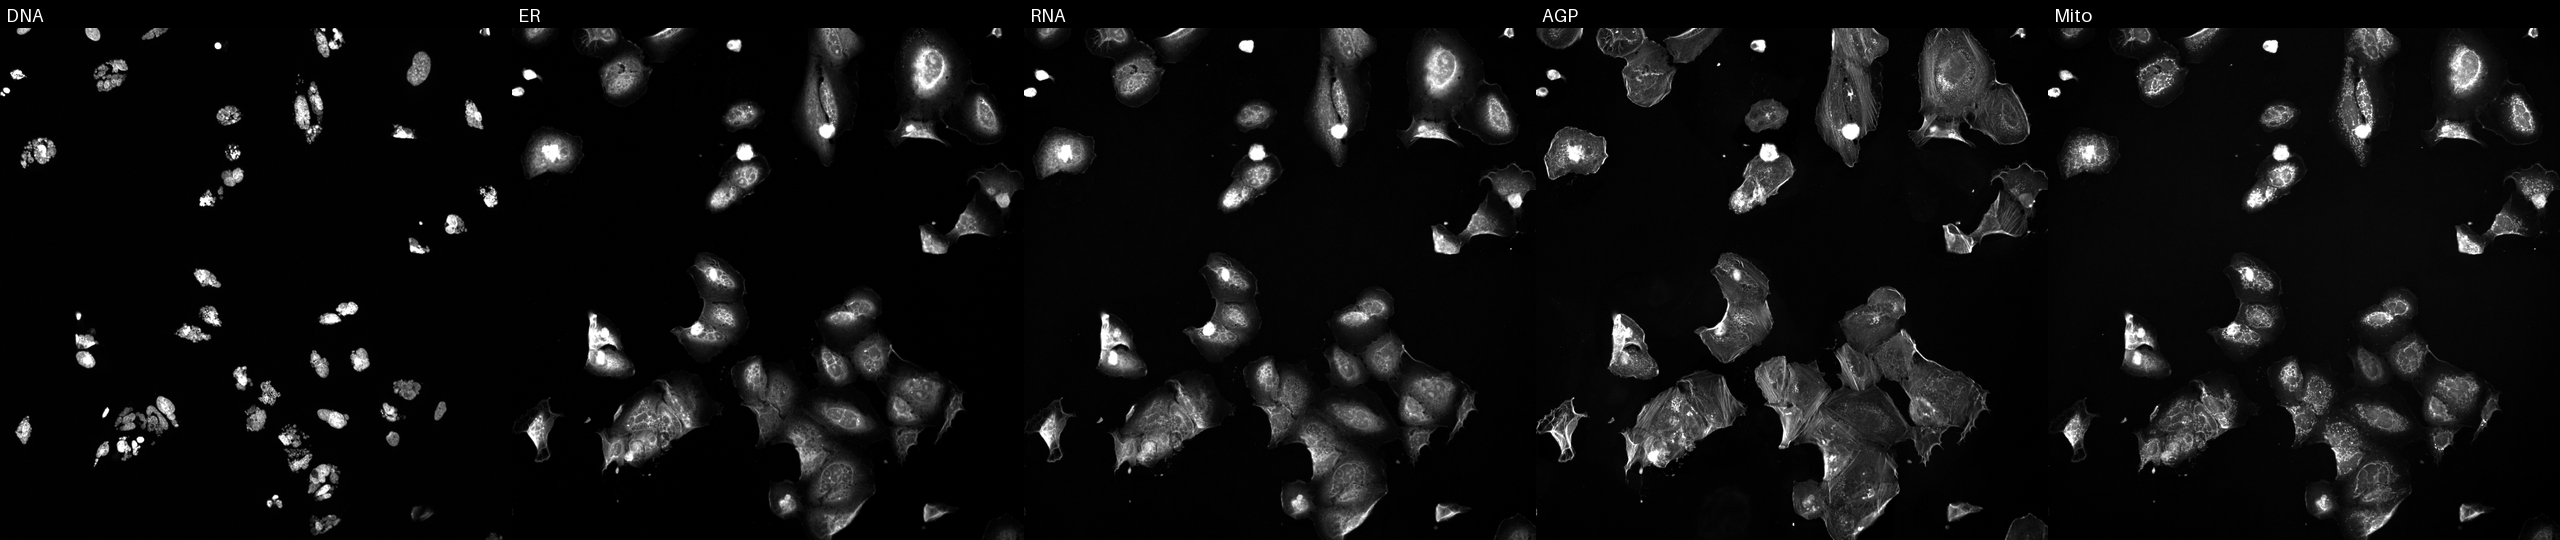
This image strip shows the five Cell Painting channels for a single field of U2OS cells exposed to a small-molecule compound. Channels (left→right): DNA, ER, RNA, AGP, and Mito.